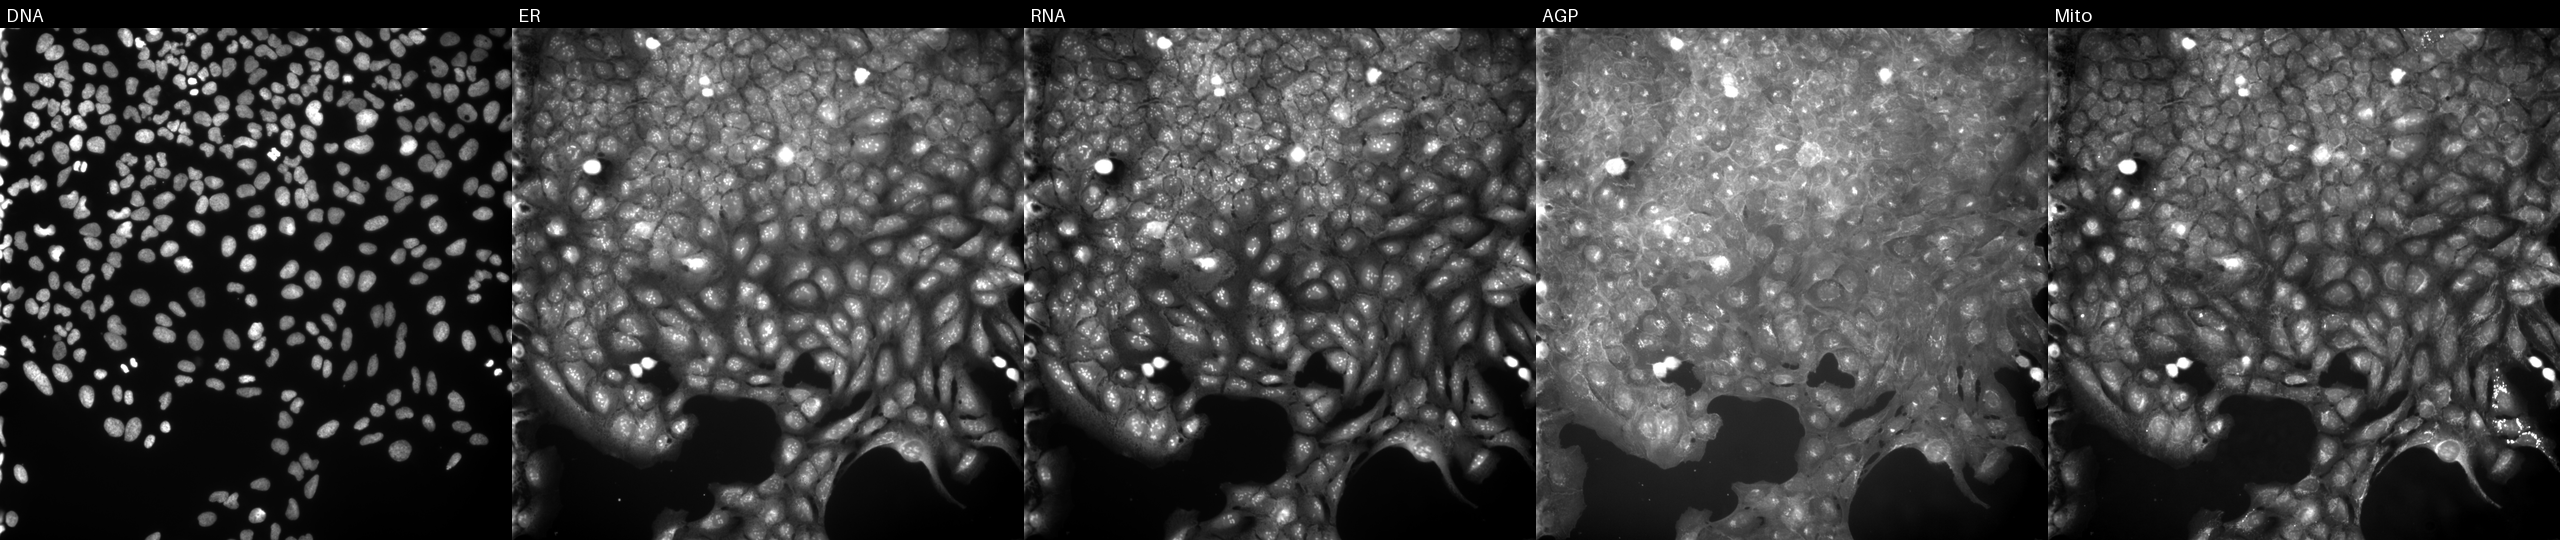
JUMP Cell Painting — COMPOUND plate. U2OS cells perturbed with a small-molecule compound (JUMP id JCP2022_112327). From left to right: DNA, ER, RNA, AGP, and Mito. Source 9, plate GR00003381, well H18.